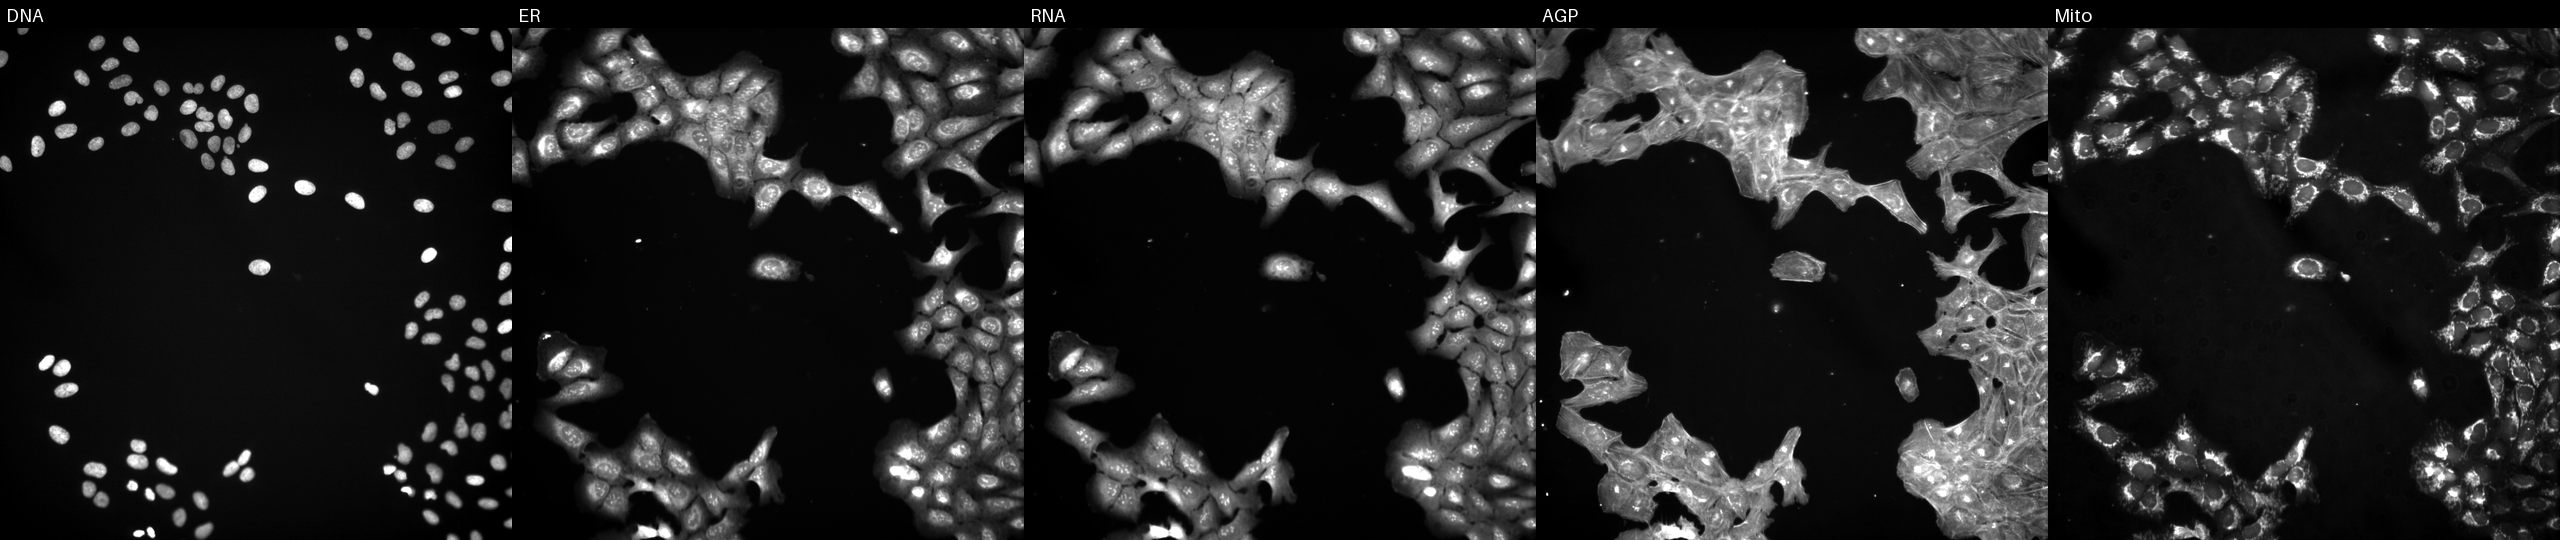
Five-channel Cell Painting image of U2OS cells treated with a small-molecule compound (InChIKey ZESFDAKNYJQYKO-UHFFFAOYSA-N). Channels (left→right): Hoechst 33342, concanavalin A, SYTO 14, phalloidin and WGA, MitoTracker. Source 3, plate JCPQC053, well P15.